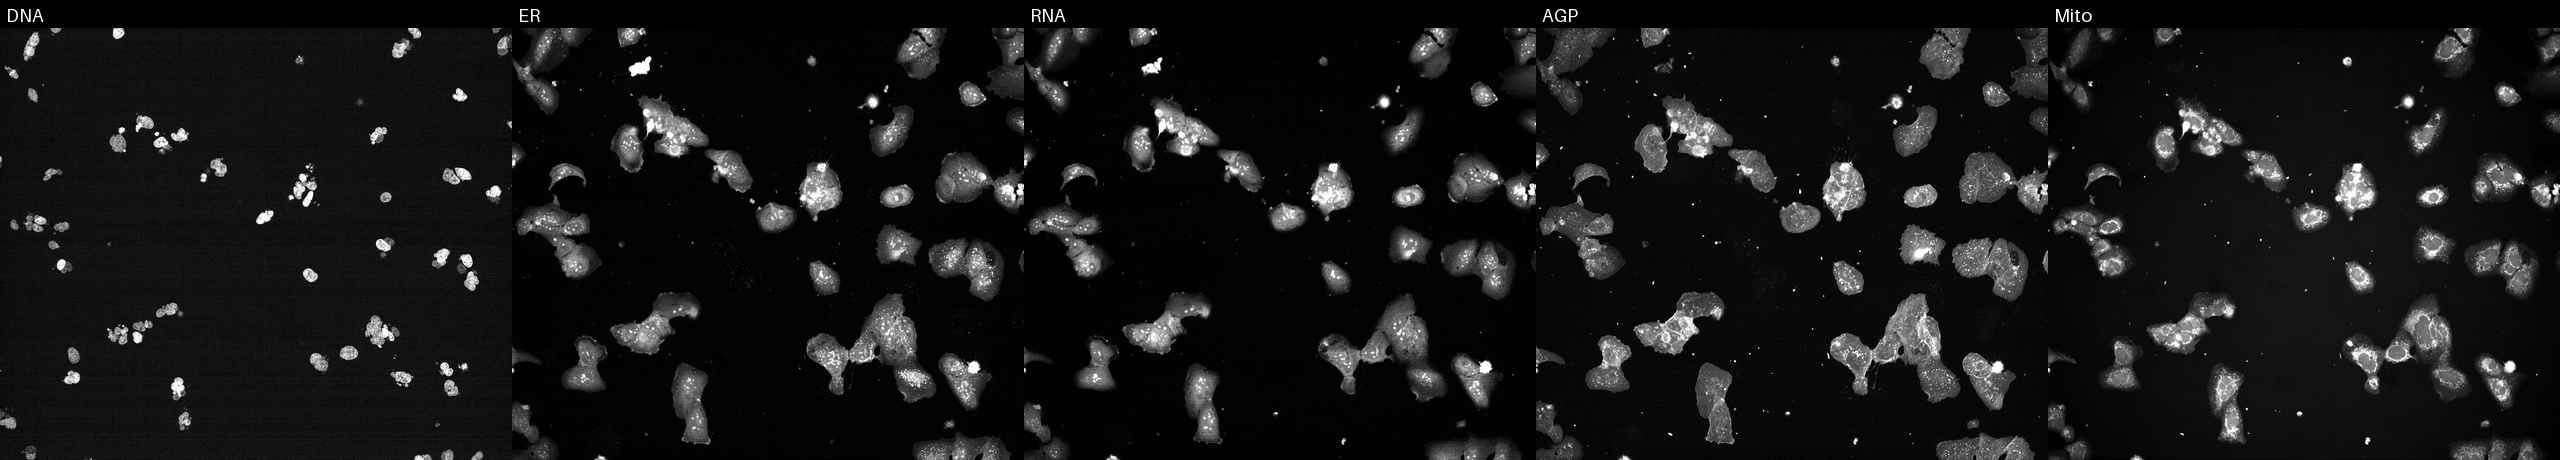
The five panels, left to right, show Hoechst 33342, concanavalin A, SYTO 14, phalloidin and WGA, MitoTracker. U2OS osteosarcoma cells treated with a small-molecule compound (InChIKey JOLJIIDDOBNFHW-UHFFFAOYSA-N) [SMILES: CCCCCCOc1nsnc1C1=CCCN(C)C1]. Cell Painting assay, JUMP-CP dataset. Source 7, plate CP2-SC1-25, well H01.